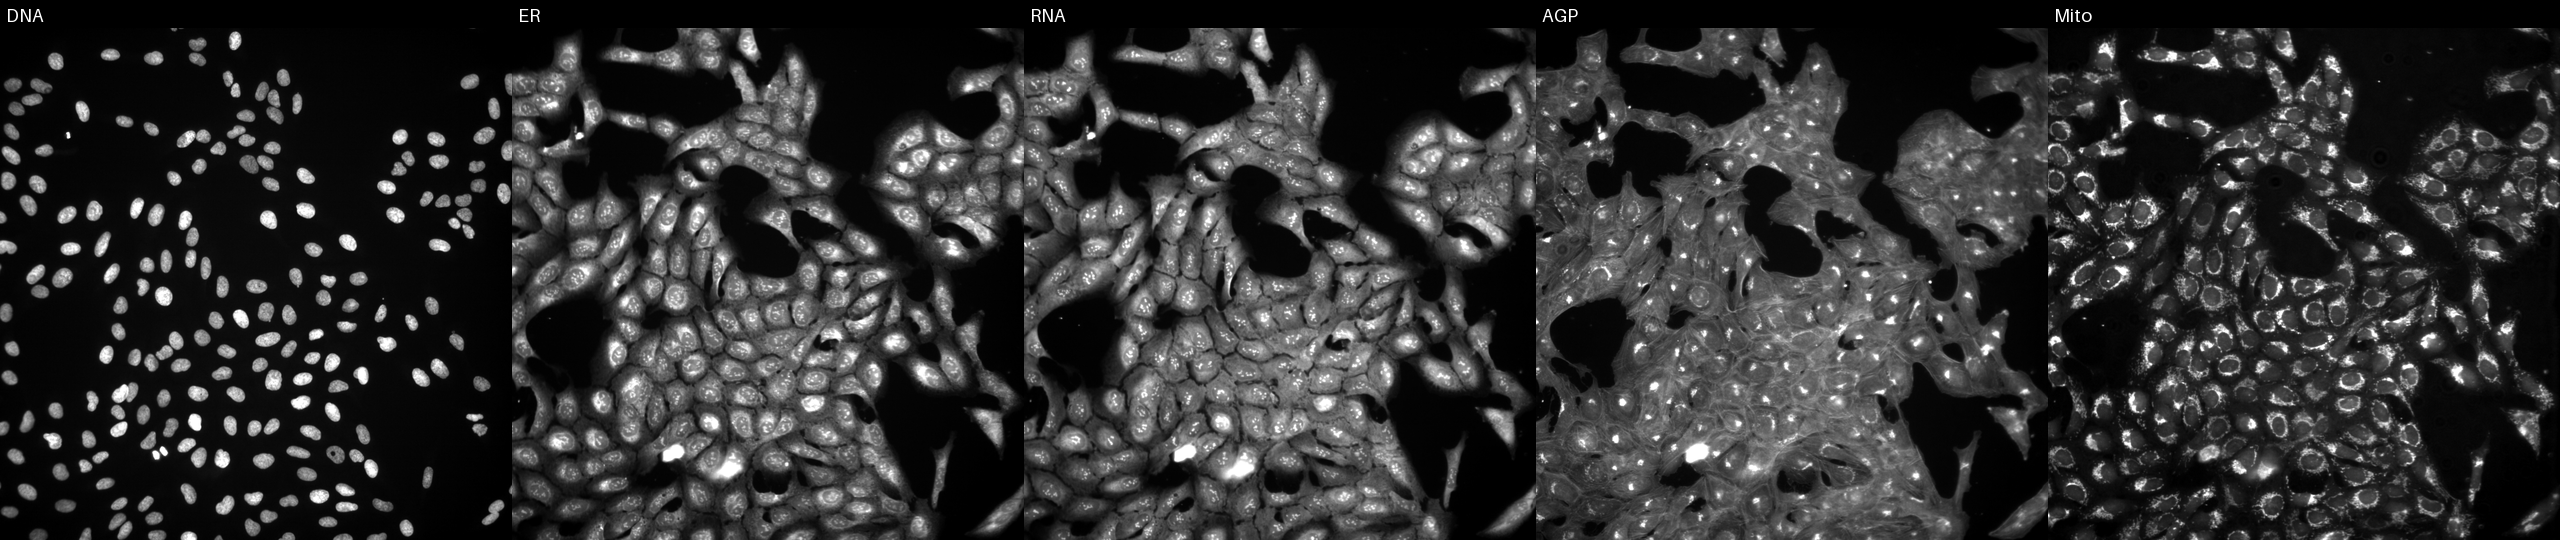
High-content fluorescence microscopy (Cell Painting). Cell line: U2OS. Perturbation: treated with a small-molecule compound (InChIKey IIQUYGWWHIHOCF-UHFFFAOYSA-N) (JUMP id JCP2022_035296). Channels (left→right): Hoechst 33342, concanavalin A, SYTO 14, phalloidin and WGA, MitoTracker.